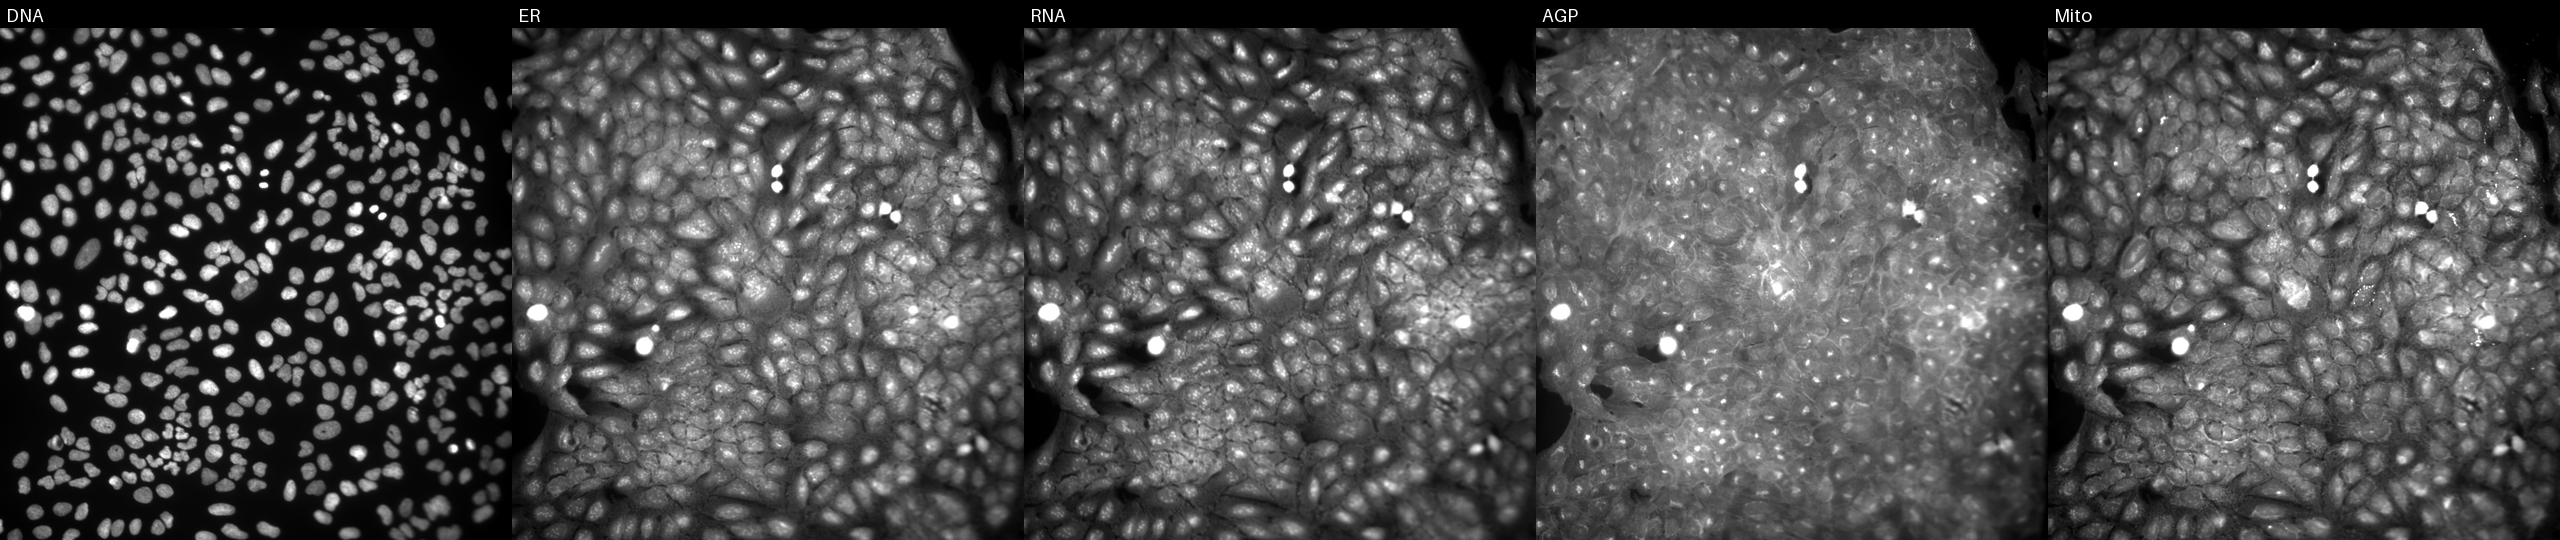
This image strip shows the five Cell Painting channels for a single field of U2OS cells exposed to a small-molecule compound [SMILES: O=c1c2ccccc2nc(C=Cc2ccc3c(c2)OCO3)n1-c1cccc(O)c1]. From left to right: DNA, ER, RNA, AGP, and Mito.